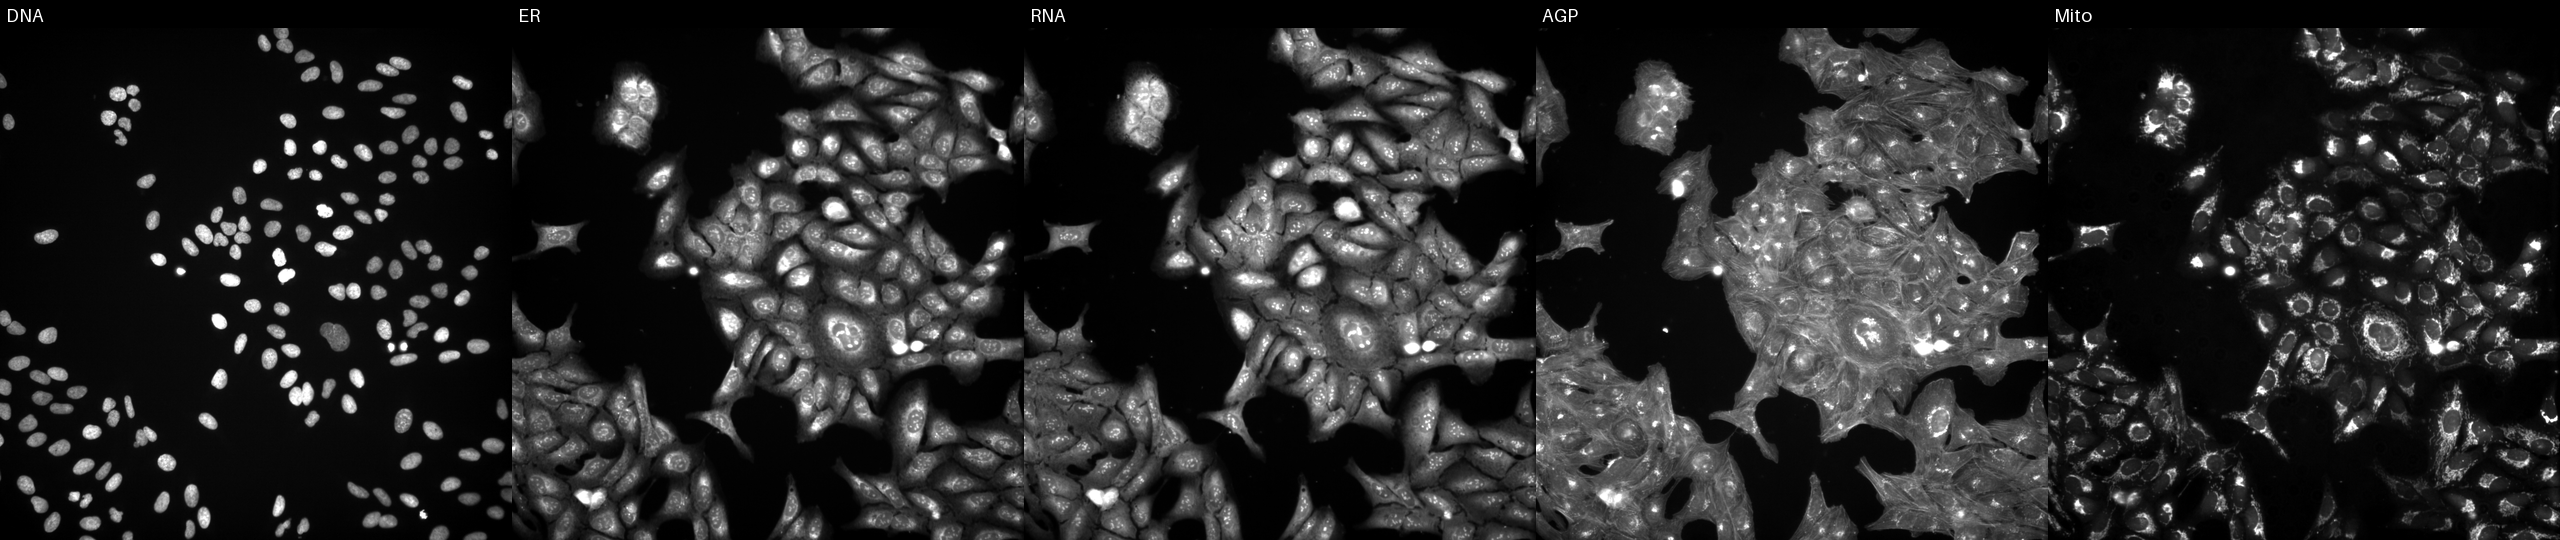
High-content fluorescence microscopy (Cell Painting). Cell line: U2OS. Perturbation: perturbed with a small-molecule compound (InChIKey QXGZFDXFBHLCTA-UHFFFAOYSA-N) (JUMP id JCP2022_076490). Panels show, left to right, Hoechst 33342, concanavalin A, SYTO 14, phalloidin and WGA, MitoTracker.